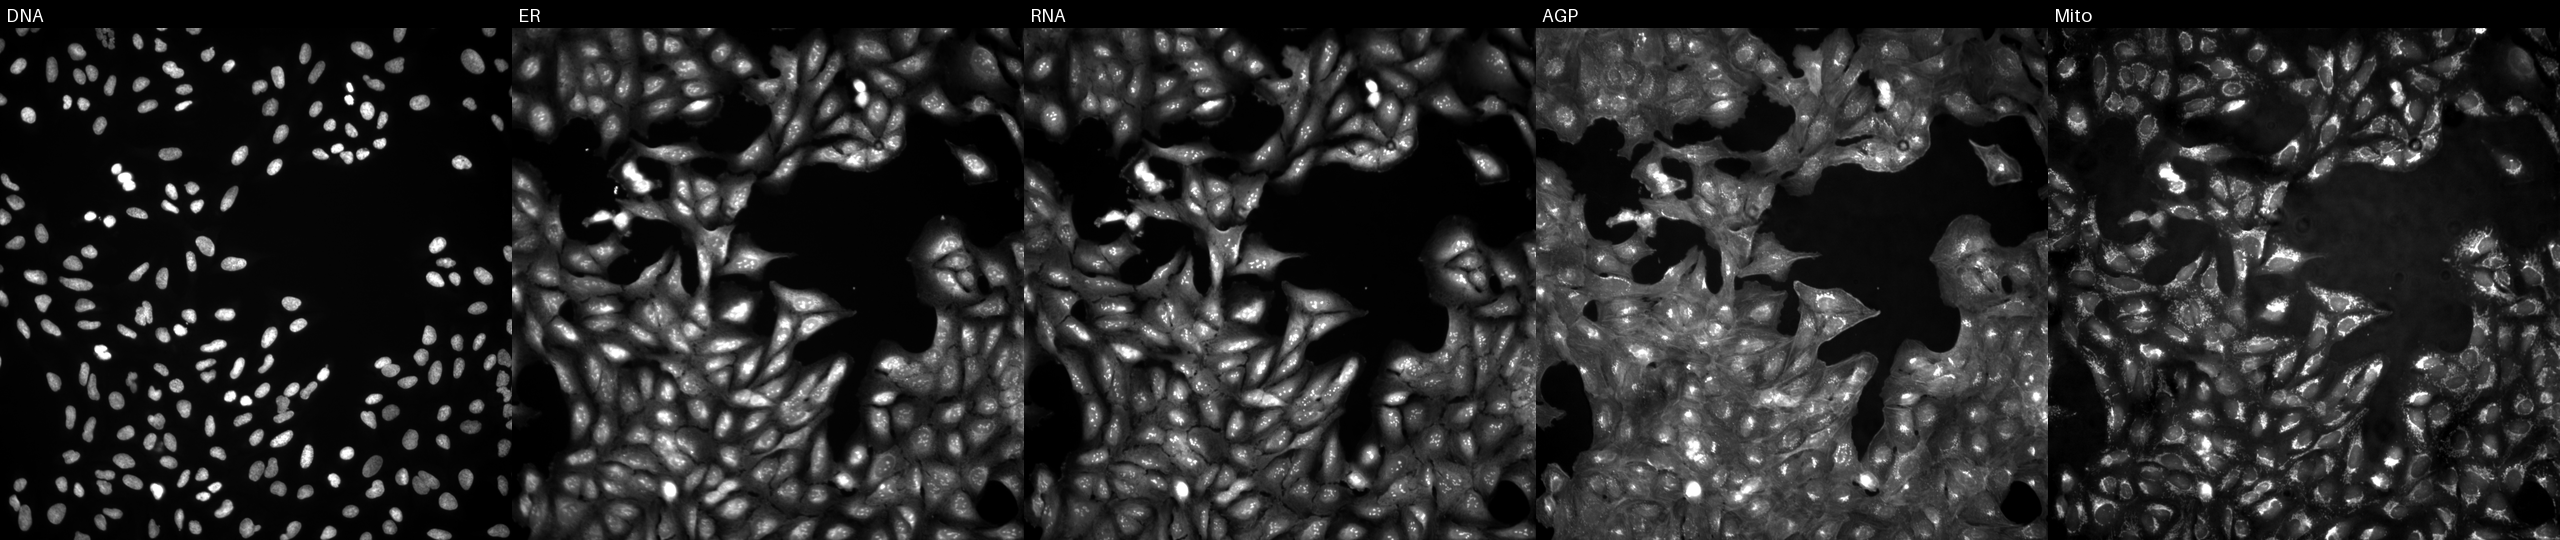
From left to right: Hoechst 33342, concanavalin A, SYTO 14, phalloidin and WGA, MitoTracker. U2OS osteosarcoma cells untreated (empty-well control). Cell Painting assay, JUMP-CP dataset.